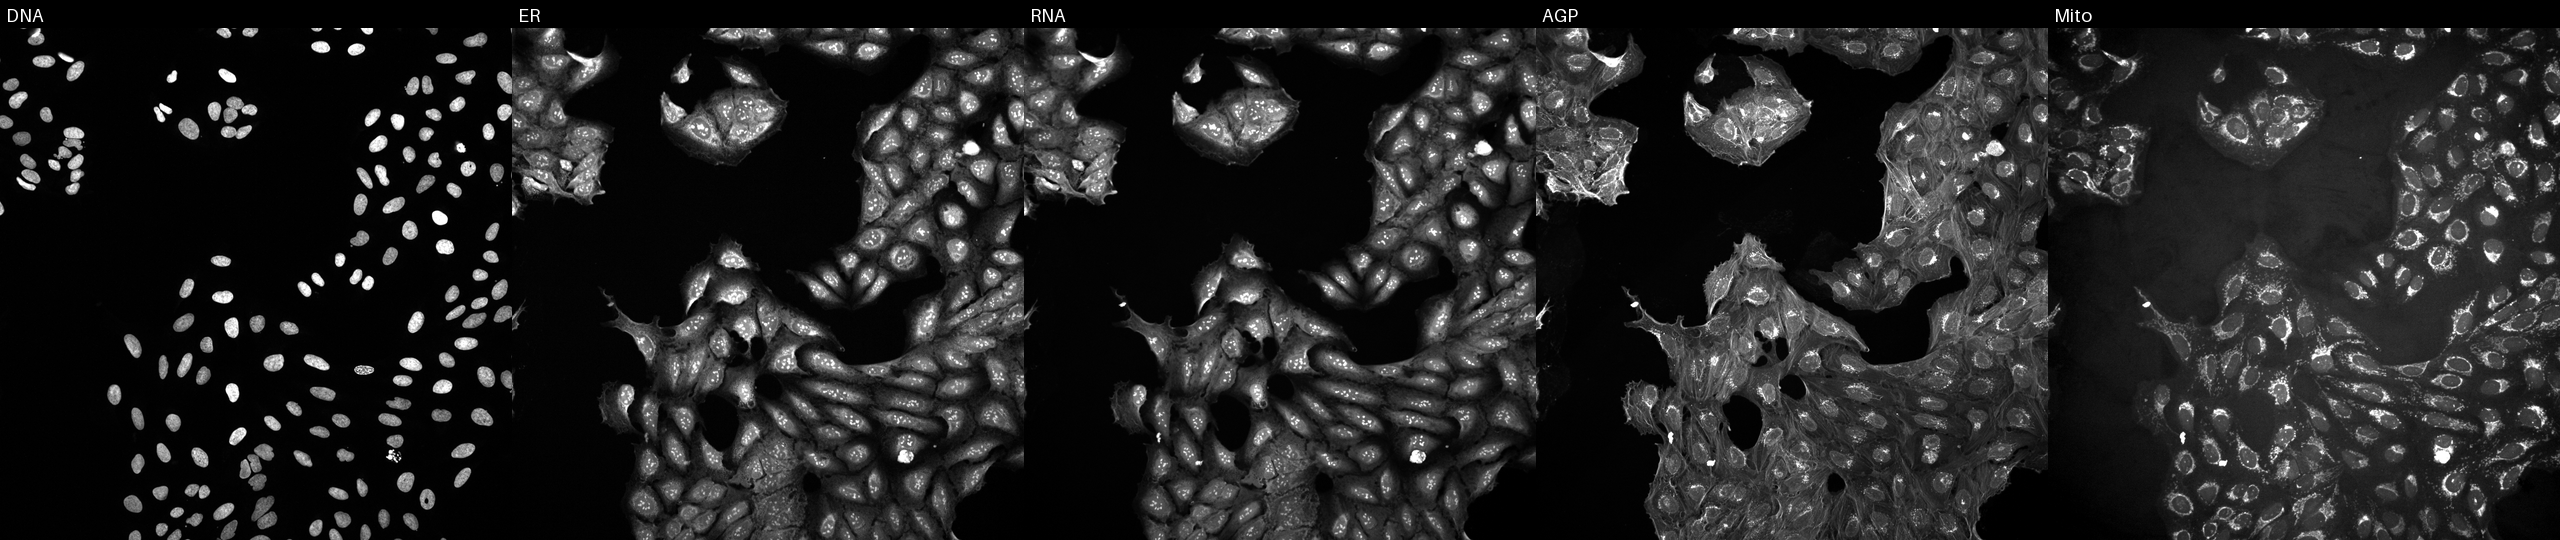
High-content fluorescence microscopy (Cell Painting). Cell line: U2OS. Perturbation: untreated (empty-well control). Panels show, left to right, DNA (nuclei); ER (endoplasmic reticulum); RNA (nucleoli and cytoplasmic RNA); AGP (actin cytoskeleton, Golgi, and plasma membrane); Mito (mitochondria).